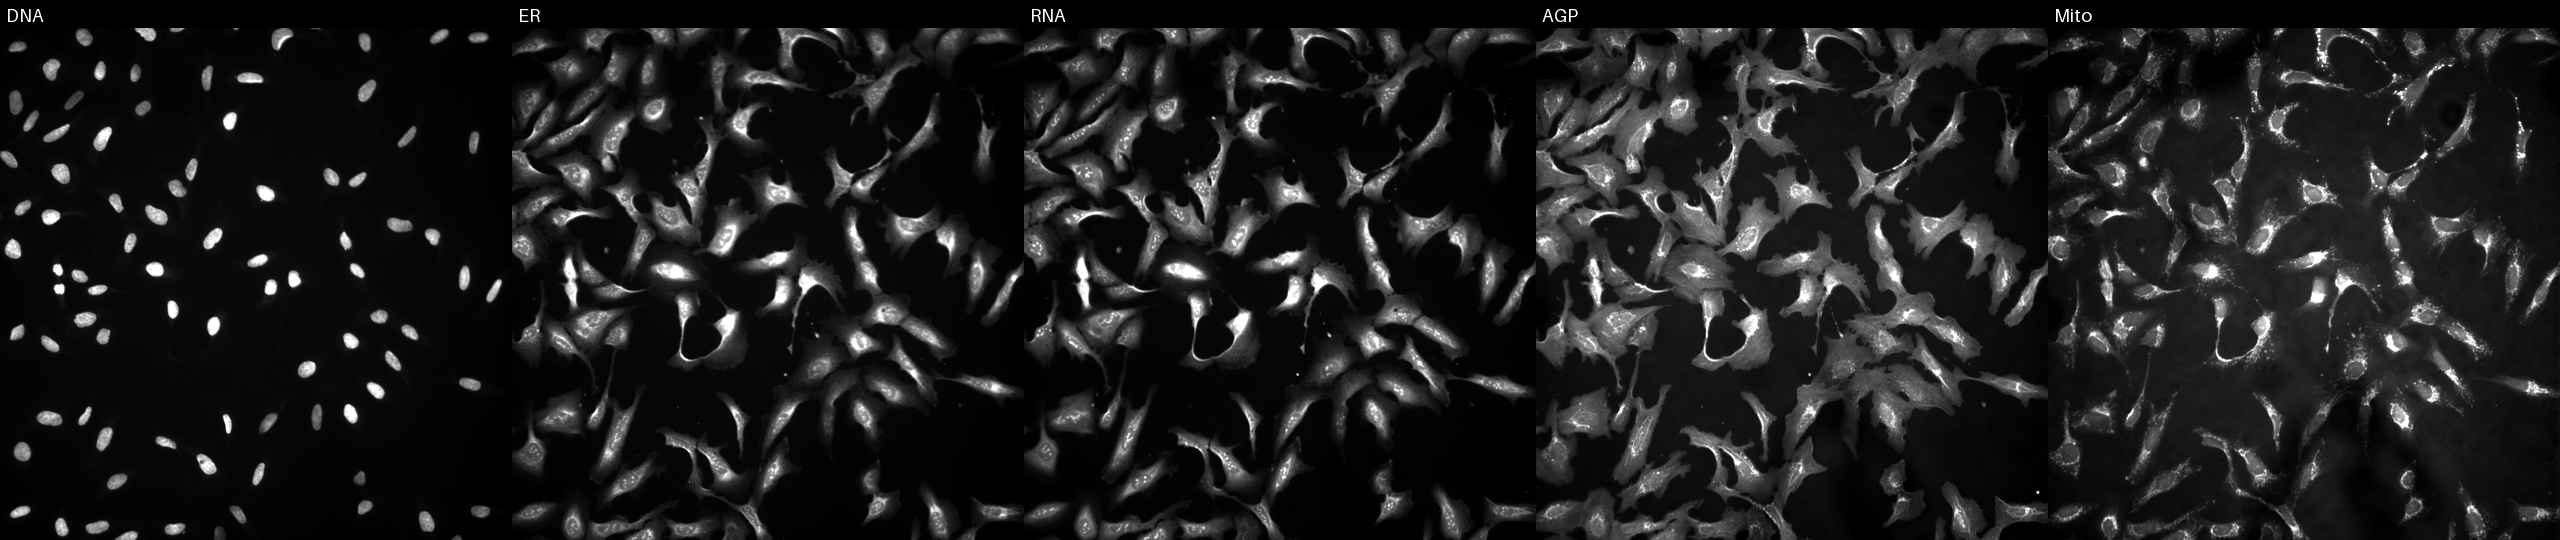
JUMP Cell Painting — ORF plate. U2OS cells with TEX37 overexpressed (ORF) (JUMP id JCP2022_904851). From left to right: DNA (nuclei); ER (endoplasmic reticulum); RNA (nucleoli and cytoplasmic RNA); AGP (actin cytoskeleton, Golgi, and plasma membrane); Mito (mitochondria).